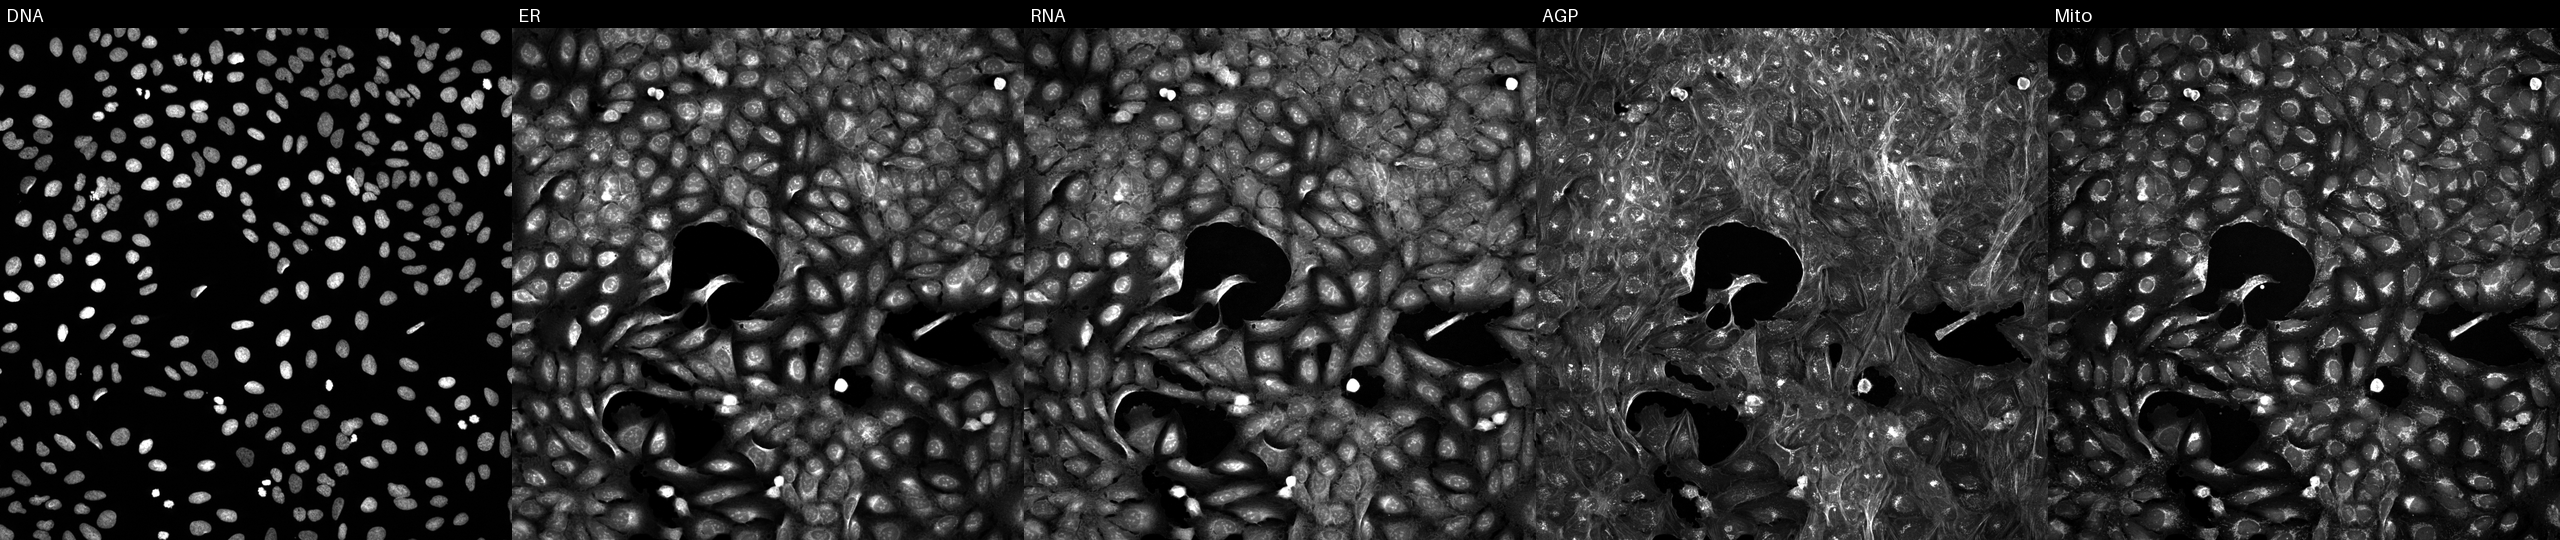
This image strip shows the five Cell Painting channels for a single field of U2OS cells perturbed with a small-molecule compound (InChIKey JFUIMTGOQCQTPF-UHFFFAOYSA-N) (JUMP id JCP2022_039503). Panels show, left to right, Hoechst 33342, concanavalin A, SYTO 14, phalloidin and WGA, MitoTracker. Source 5, plate ACPJUM051, well C20.